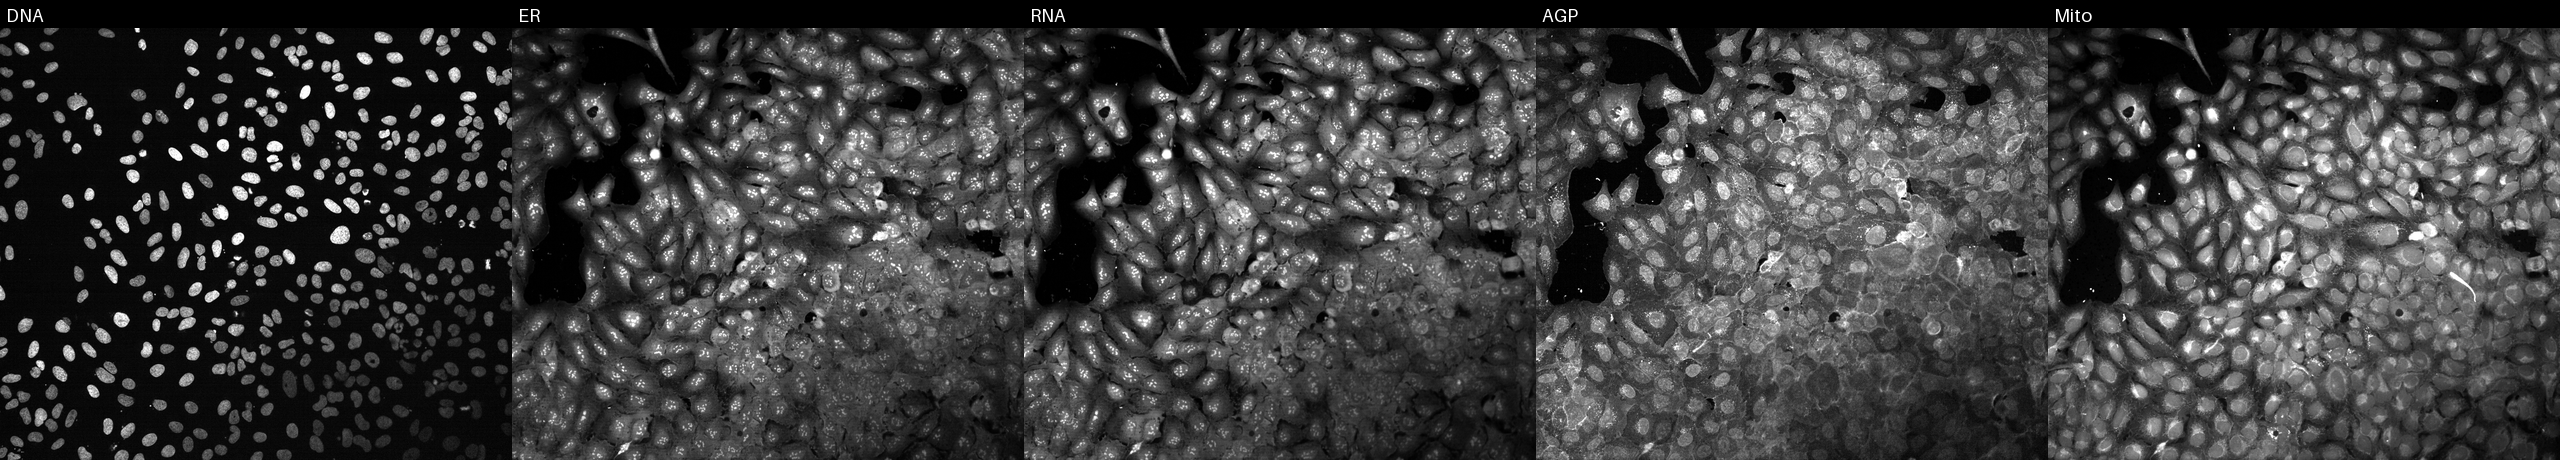
Five-channel Cell Painting image of U2OS cells with NAAA knocked out by CRISPR. From left to right: Hoechst 33342, concanavalin A, SYTO 14, phalloidin and WGA, MitoTracker. Source 13, plate CP-CC9-R1-01, well A22.